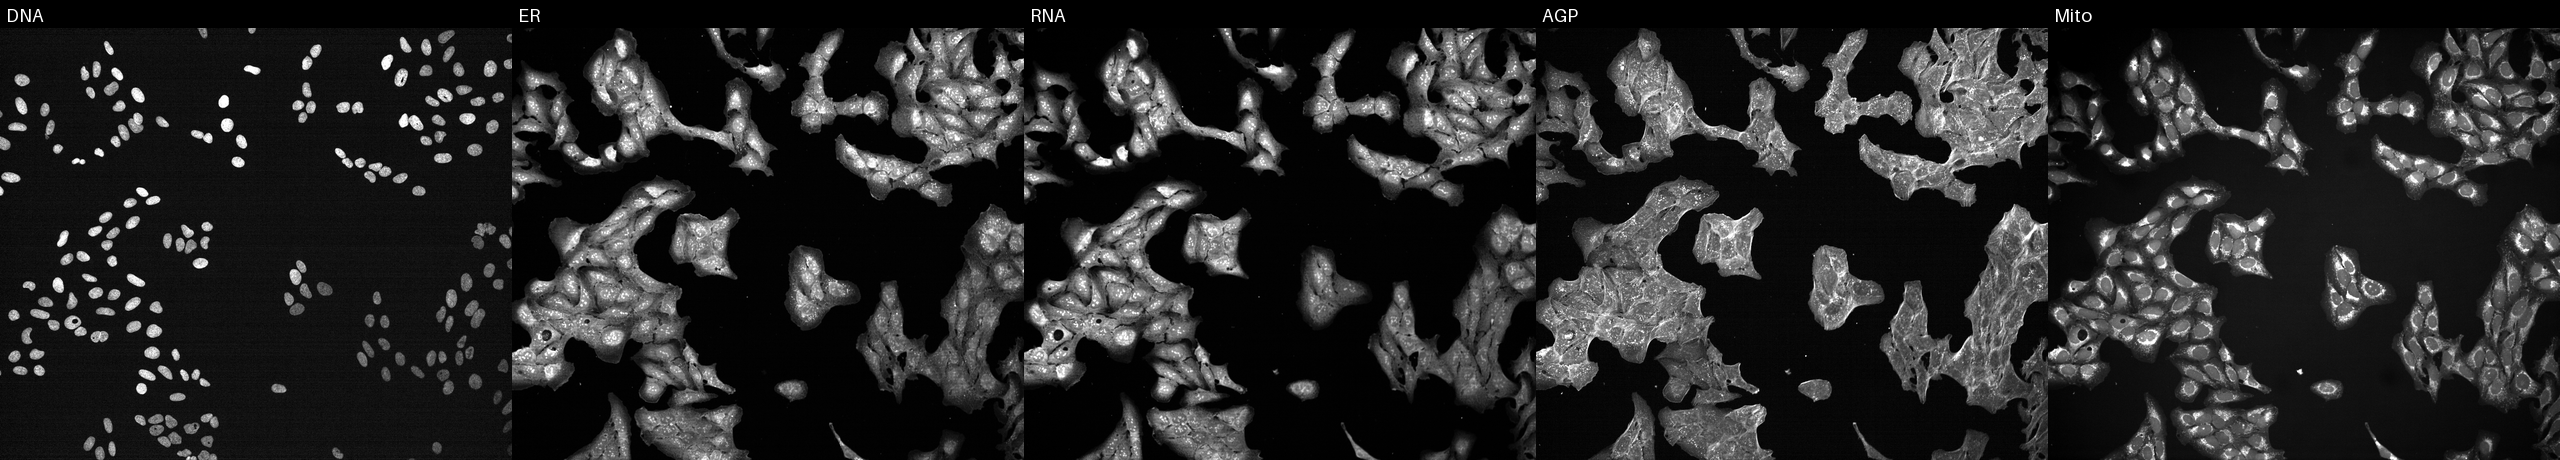
Five-channel Cell Painting image of U2OS cells perturbed with a small-molecule compound (InChIKey AFJRDFWMXUECEW-UHFFFAOYSA-N). From left to right: DNA (nuclei); ER (endoplasmic reticulum); RNA (nucleoli and cytoplasmic RNA); AGP (actin cytoskeleton, Golgi, and plasma membrane); Mito (mitochondria).